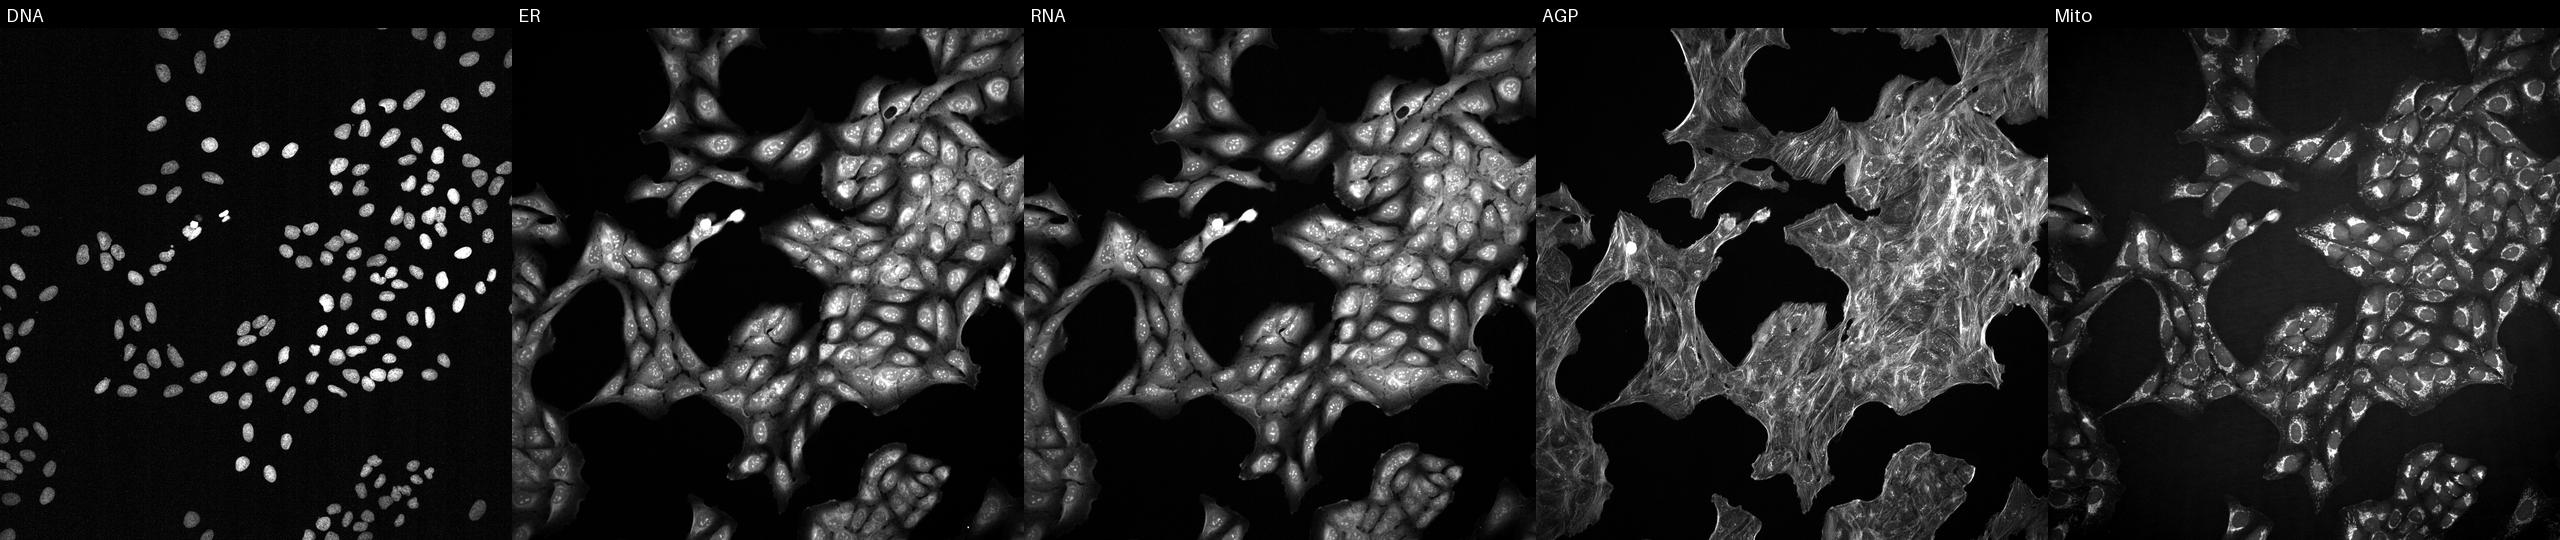
High-content fluorescence microscopy (Cell Painting). Cell line: U2OS. Perturbation: exposed to DMSO alone as a negative control (JUMP id JCP2022_033924). From left to right: Hoechst 33342, concanavalin A, SYTO 14, phalloidin and WGA, MitoTracker.